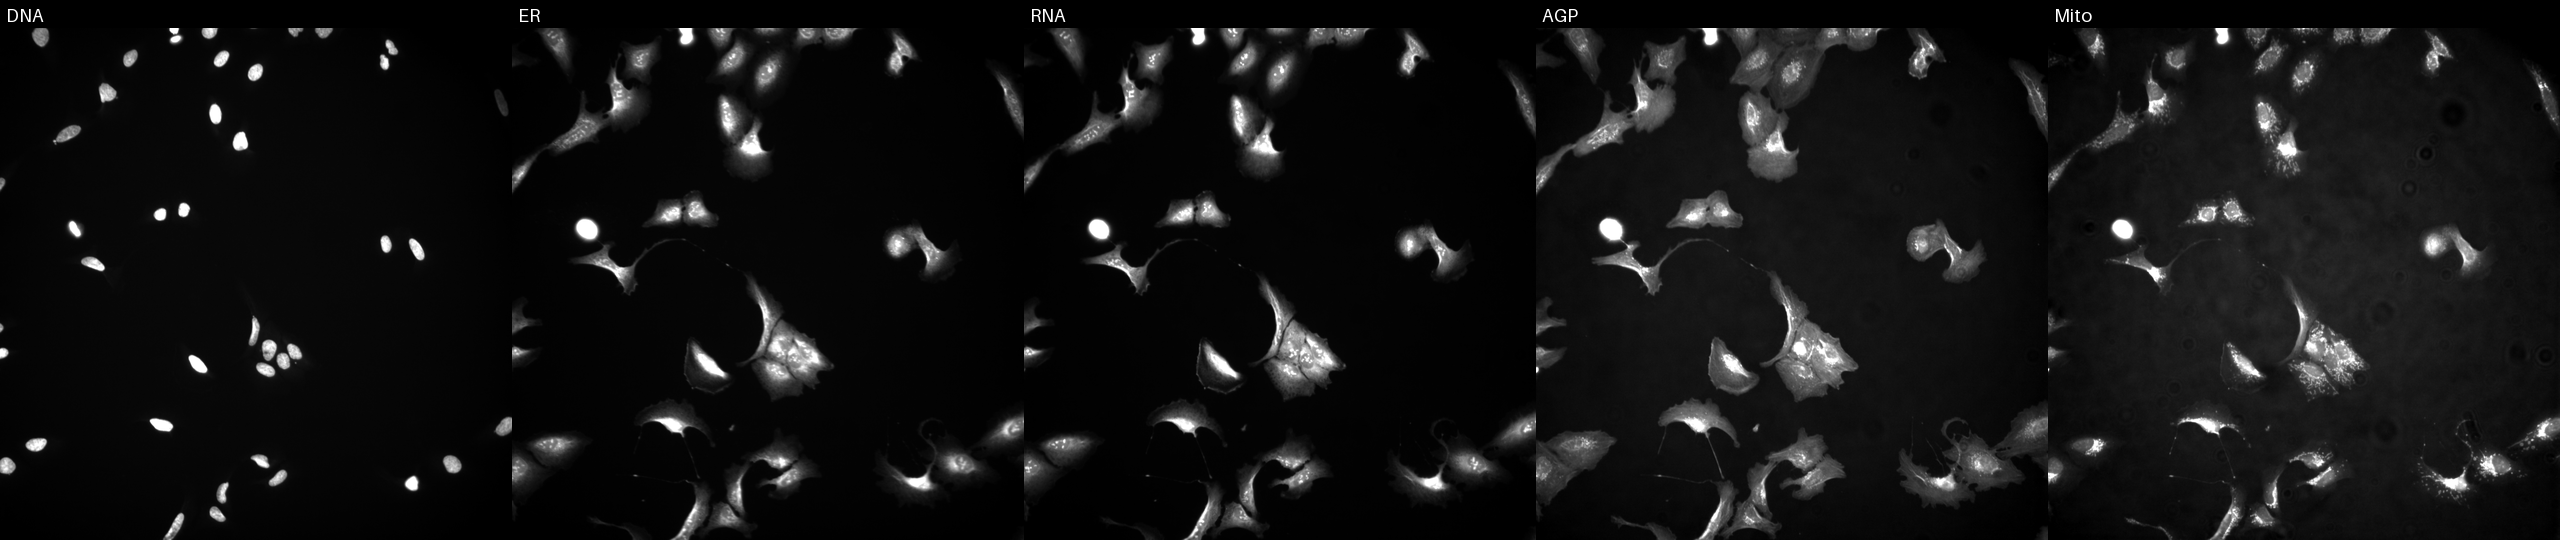
This image strip shows the five Cell Painting channels for a single field of U2OS cells overexpressing MAOA via ORF transduction. Panels show, left to right, DNA (nuclei); ER (endoplasmic reticulum); RNA (nucleoli and cytoplasmic RNA); AGP (actin cytoskeleton, Golgi, and plasma membrane); Mito (mitochondria).